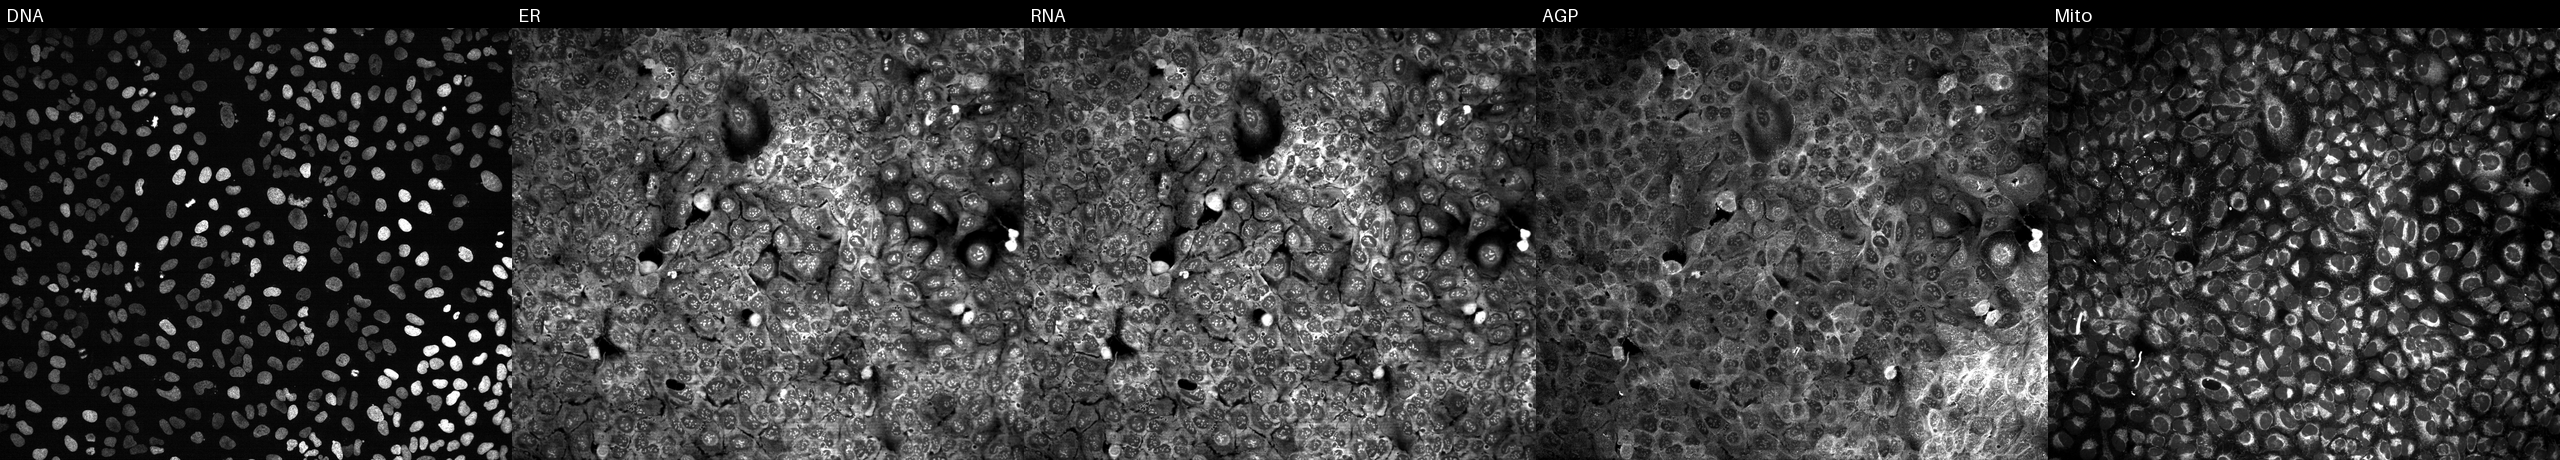
Channels (left→right): DNA, ER, RNA, AGP, and Mito. U2OS osteosarcoma cells with ABHD4 knocked out by CRISPR. Cell Painting assay, JUMP-CP dataset.